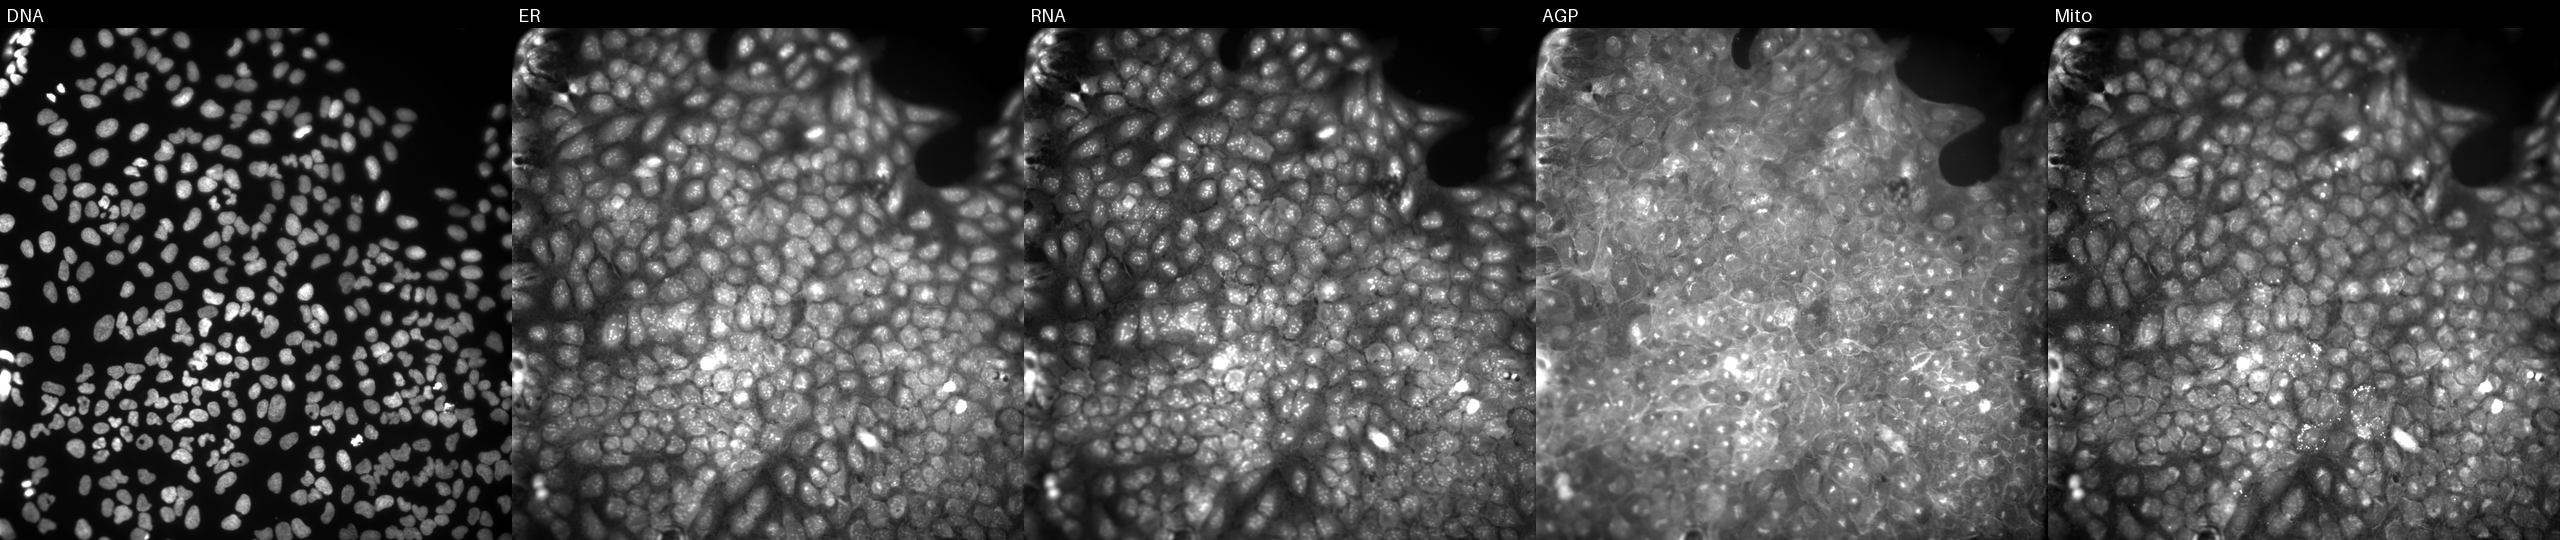
This image strip shows the five Cell Painting channels for a single field of U2OS cells treated with a small-molecule compound (InChIKey OIPOPDBKNLXADR-UHFFFAOYSA-N). Channels (left→right): DNA (nuclei); ER (endoplasmic reticulum); RNA (nucleoli and cytoplasmic RNA); AGP (actin cytoskeleton, Golgi, and plasma membrane); Mito (mitochondria).